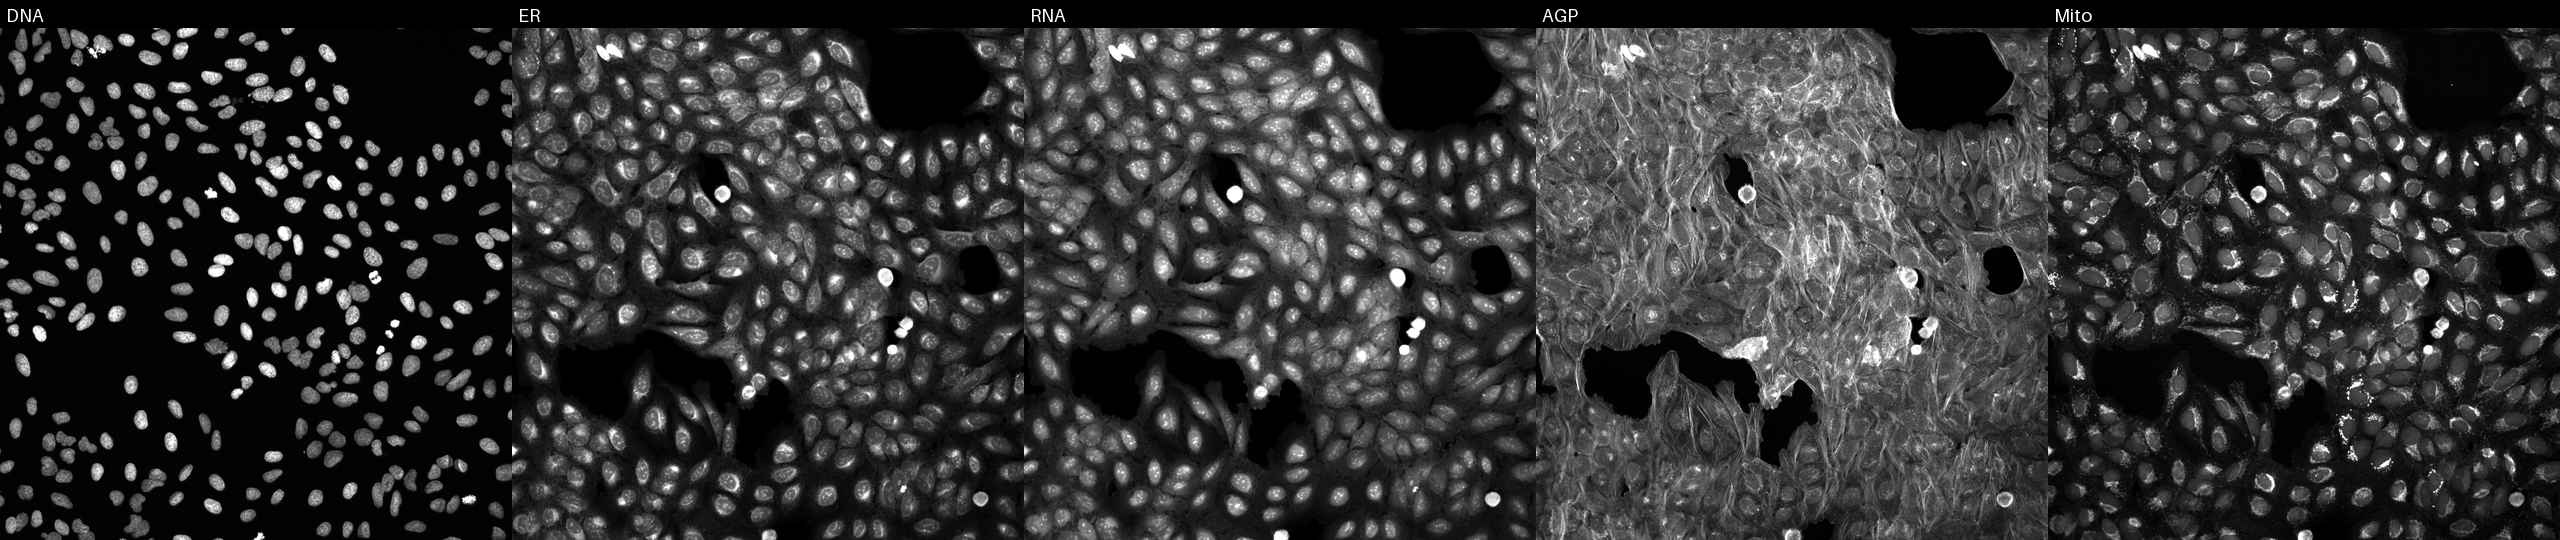
The five panels, left to right, show Hoechst 33342, concanavalin A, SYTO 14, phalloidin and WGA, MitoTracker. U2OS osteosarcoma cells treated with a small-molecule compound (JUMP id JCP2022_020163). Cell Painting assay, JUMP-CP dataset.